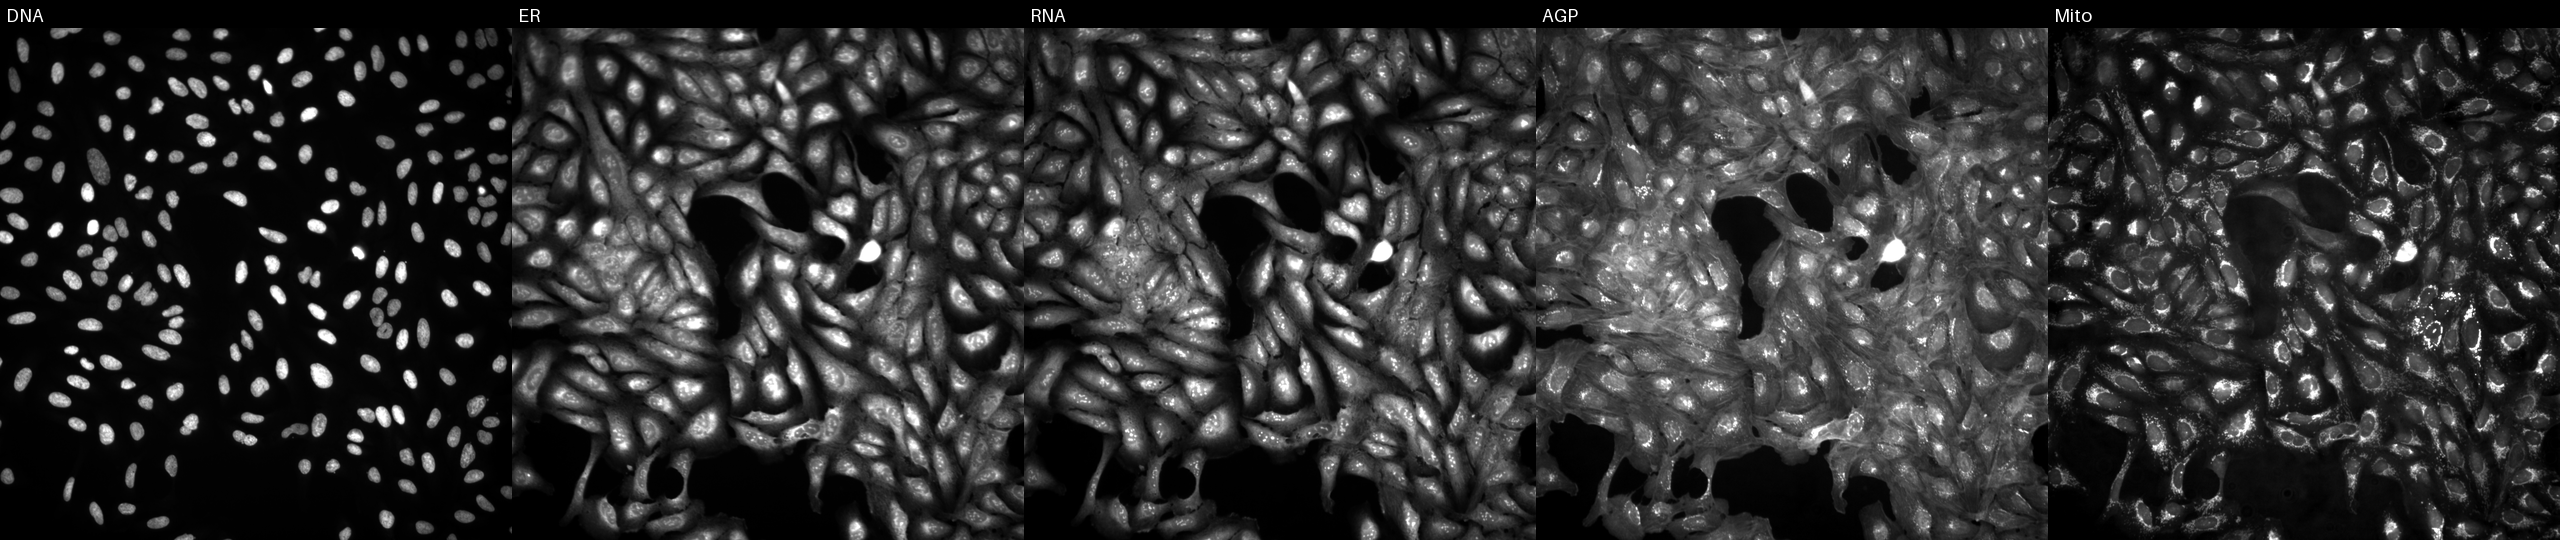
Five-channel Cell Painting image of U2OS cells untreated (empty-well control) (JUMP id JCP2022_999999). Panels show, left to right, Hoechst 33342, concanavalin A, SYTO 14, phalloidin and WGA, MitoTracker.